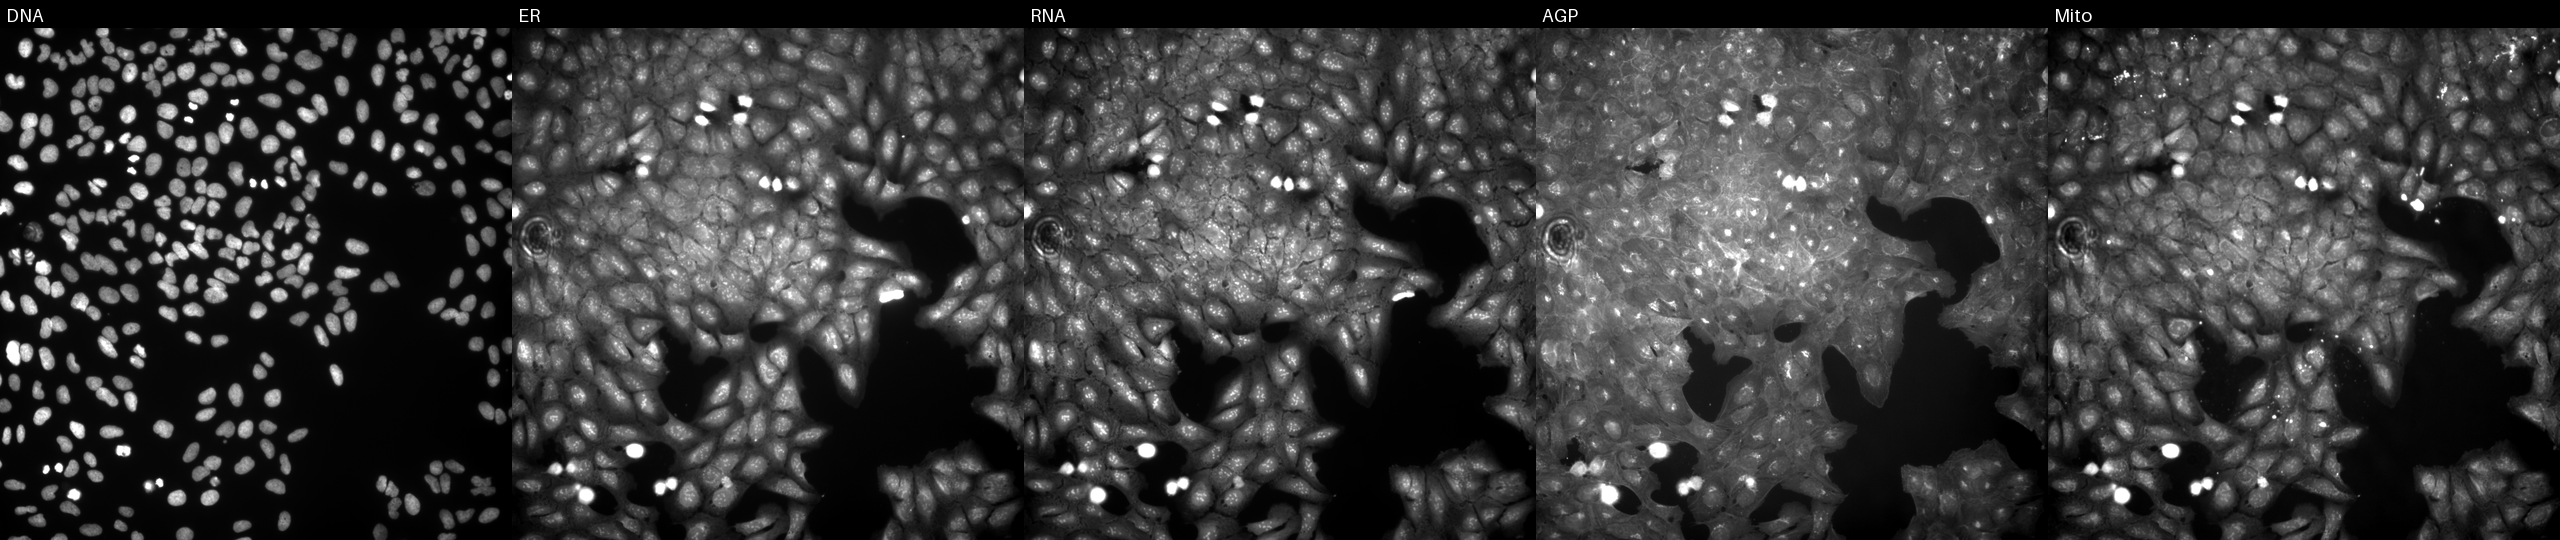
Five-channel Cell Painting image of U2OS cells treated with a small-molecule compound (JUMP id JCP2022_109636). The five panels, left to right, show Hoechst 33342, concanavalin A, SYTO 14, phalloidin and WGA, MitoTracker. Source 9, plate GR00003381, well S30.